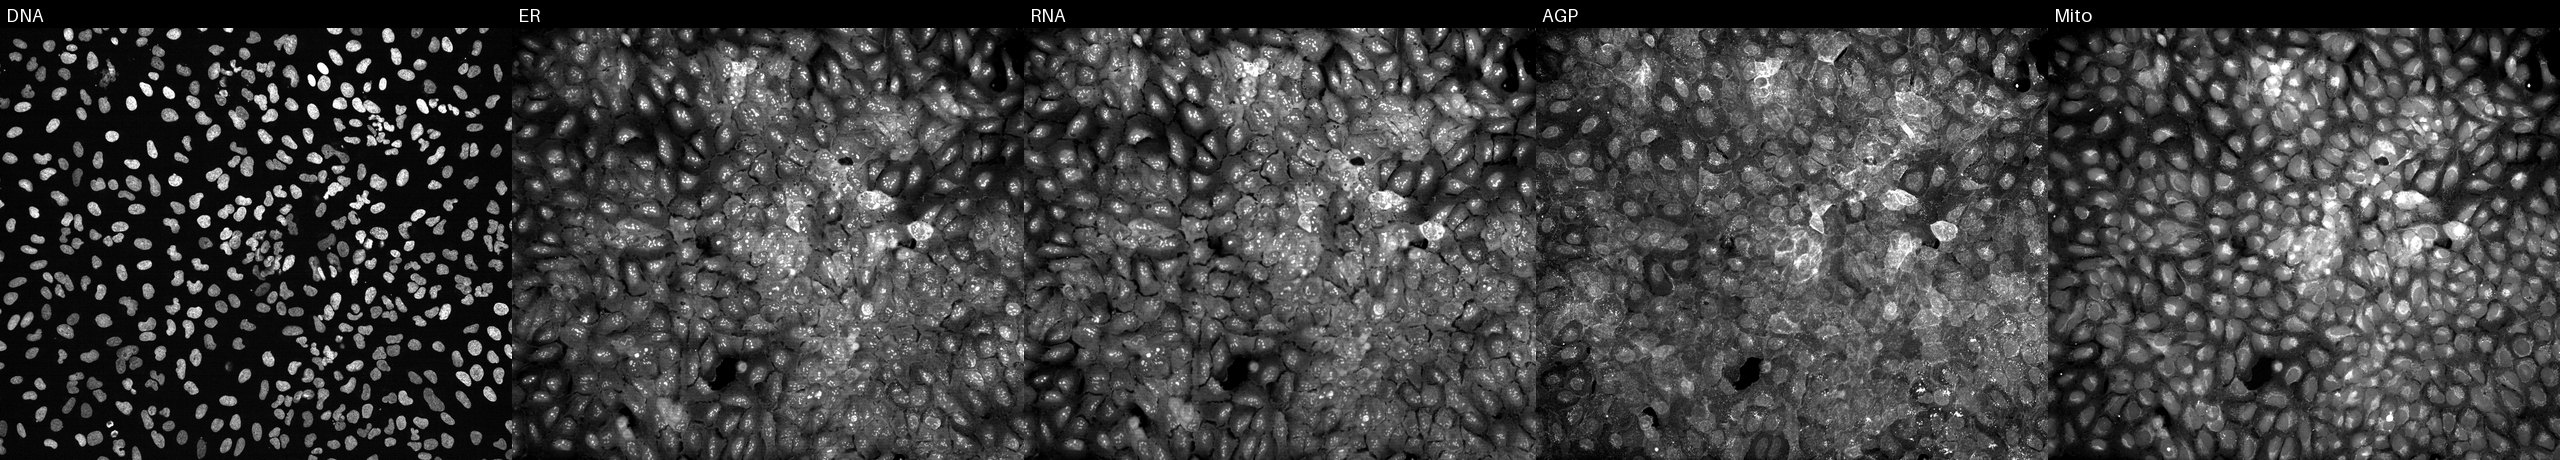
U2OS cells, Cell Painting assay, with ACSL4 knocked out by CRISPR. Channels (left→right): DNA (nuclei); ER (endoplasmic reticulum); RNA (nucleoli and cytoplasmic RNA); AGP (actin cytoskeleton, Golgi, and plasma membrane); Mito (mitochondria). Each panel is percentile-stretched 16-bit fluorescence.